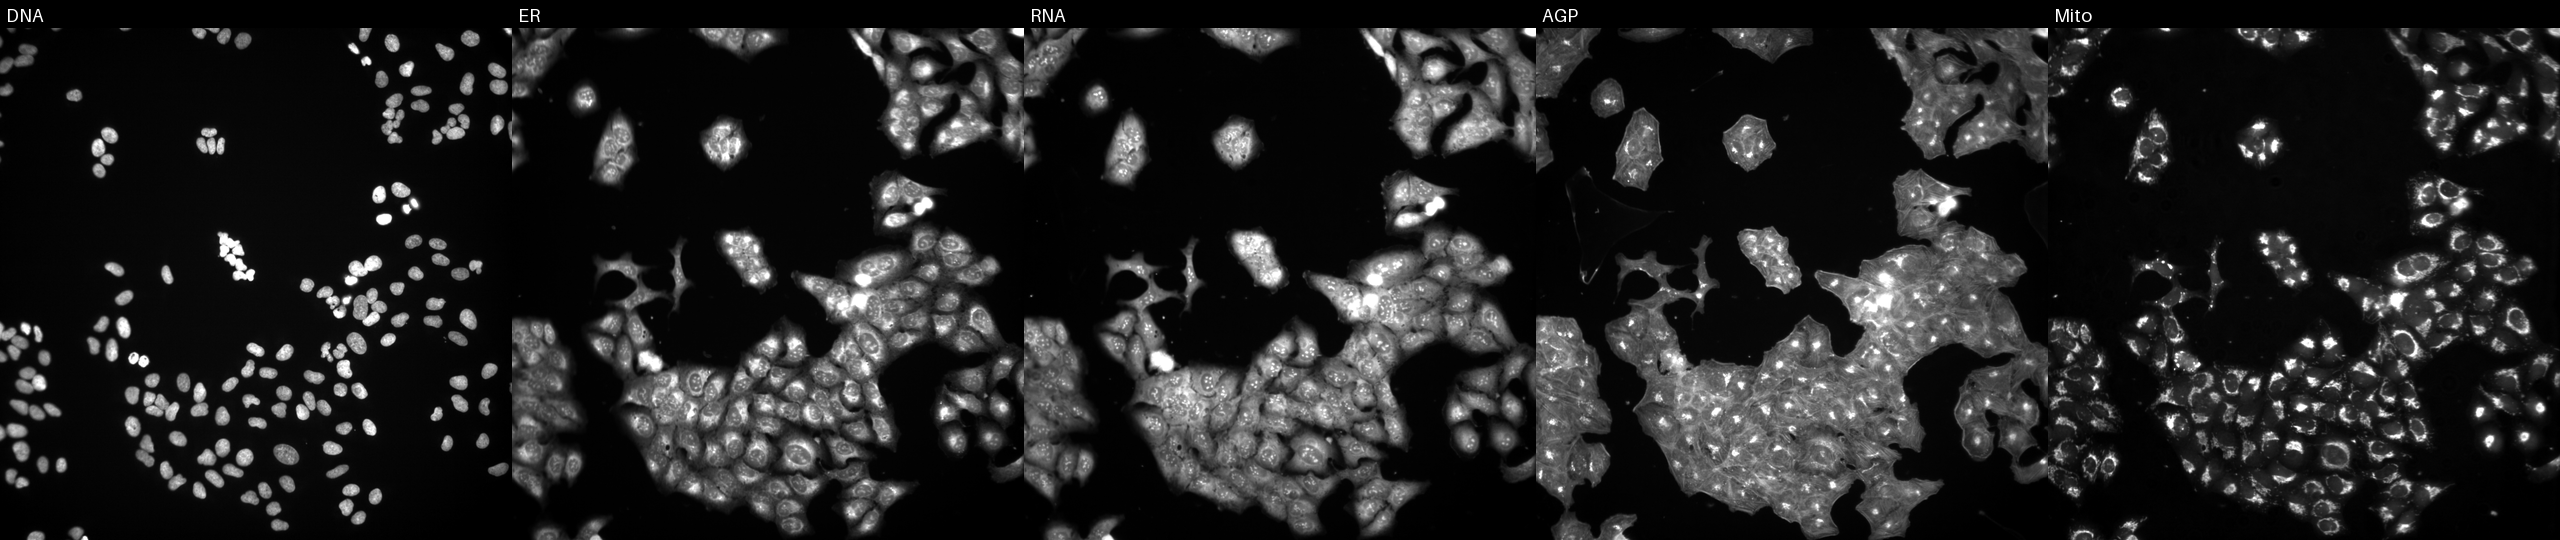
This image strip shows the five Cell Painting channels for a single field of U2OS cells exposed to the positive-control compound NVS-PAK1-1. From left to right: DNA (nuclei); ER (endoplasmic reticulum); RNA (nucleoli and cytoplasmic RNA); AGP (actin cytoskeleton, Golgi, and plasma membrane); Mito (mitochondria).